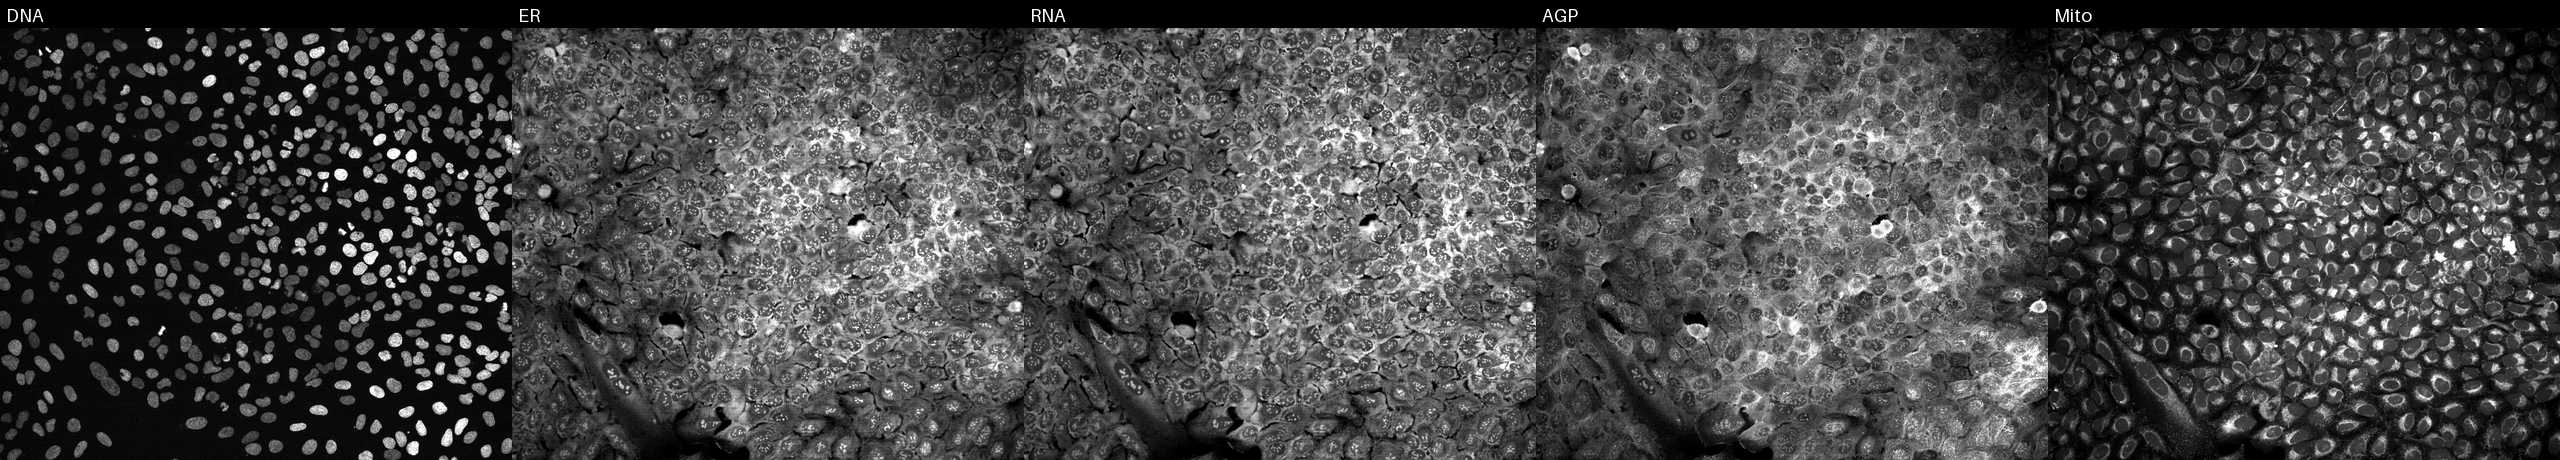
High-content fluorescence microscopy (Cell Painting). Cell line: U2OS. Perturbation: with RAB31 knocked out by CRISPR. Panels show, left to right, DNA (nuclei); ER (endoplasmic reticulum); RNA (nucleoli and cytoplasmic RNA); AGP (actin cytoskeleton, Golgi, and plasma membrane); Mito (mitochondria). Source 13, plate CP-CC9-R4-03, well J06.